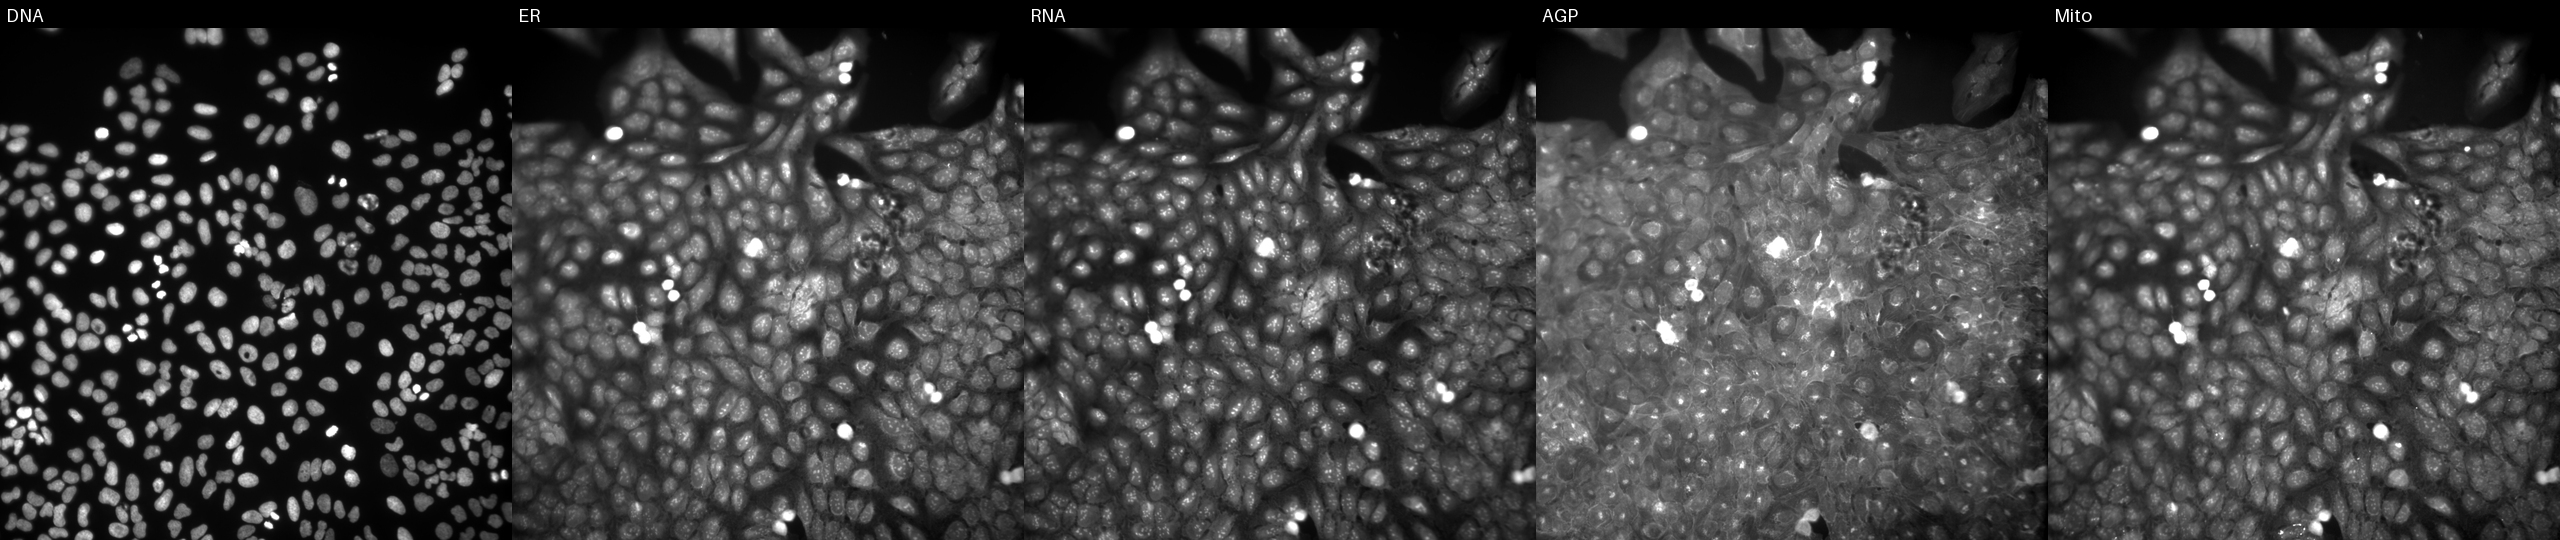
U2OS cells, Cell Painting assay, treated with a small-molecule compound (InChIKey CFINUJBABHRHDT-UHFFFAOYSA-N). Panels show, left to right, DNA, ER, RNA, AGP, and Mito. Each panel is percentile-stretched 16-bit fluorescence.